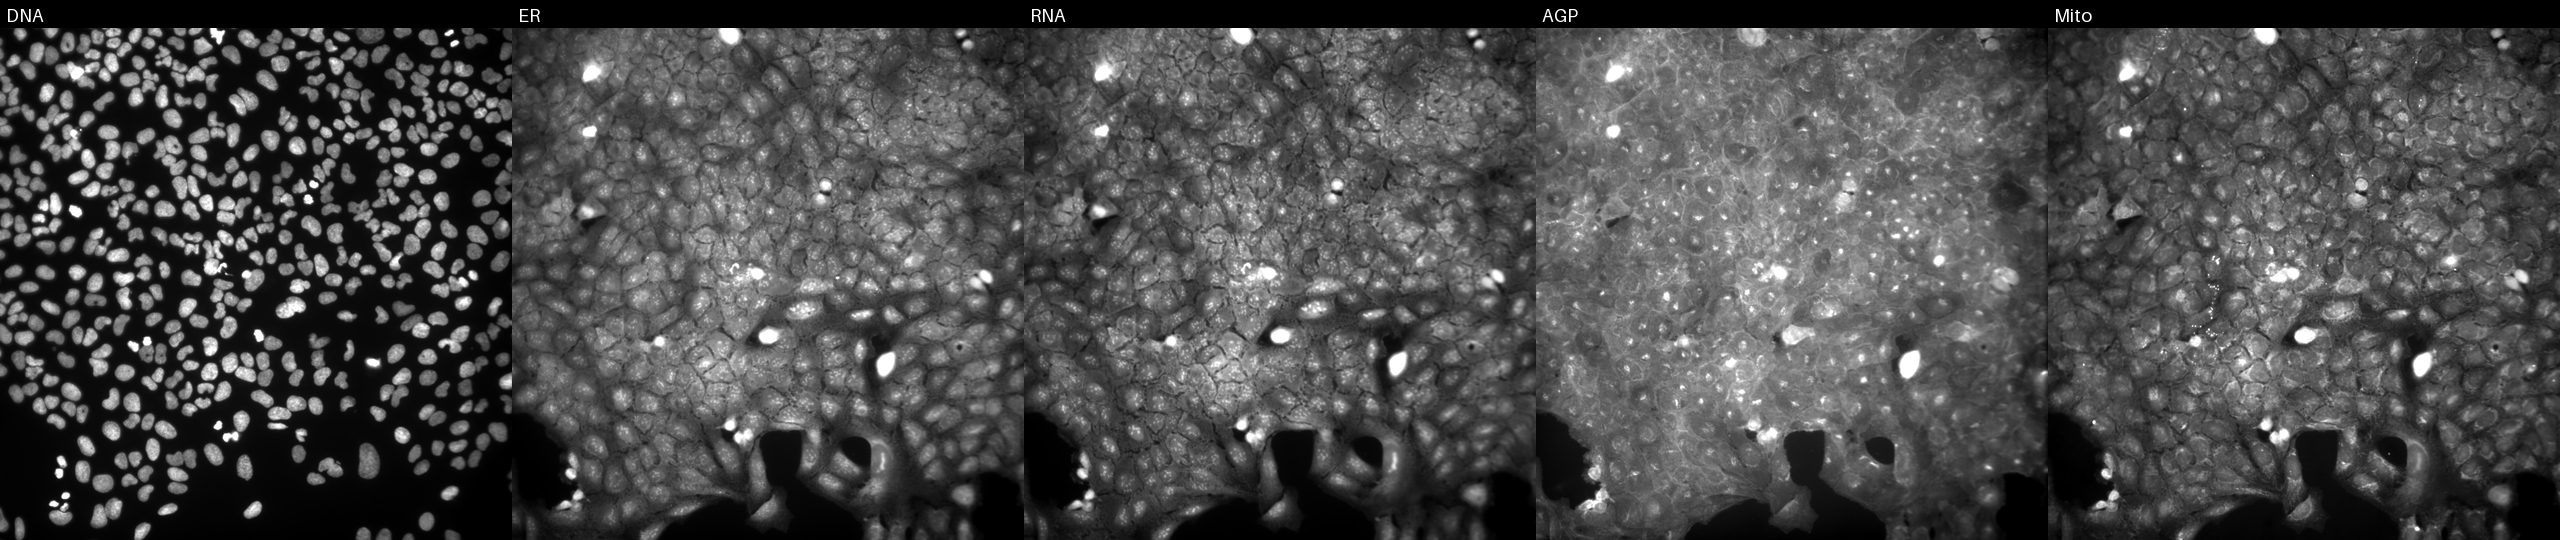
This image strip shows the five Cell Painting channels for a single field of U2OS cells treated with a small-molecule compound (InChIKey NZUKSVDRTKIQDY-UHFFFAOYSA-N). From left to right: Hoechst 33342, concanavalin A, SYTO 14, phalloidin and WGA, MitoTracker. Source 9, plate GR00003382, well O43.